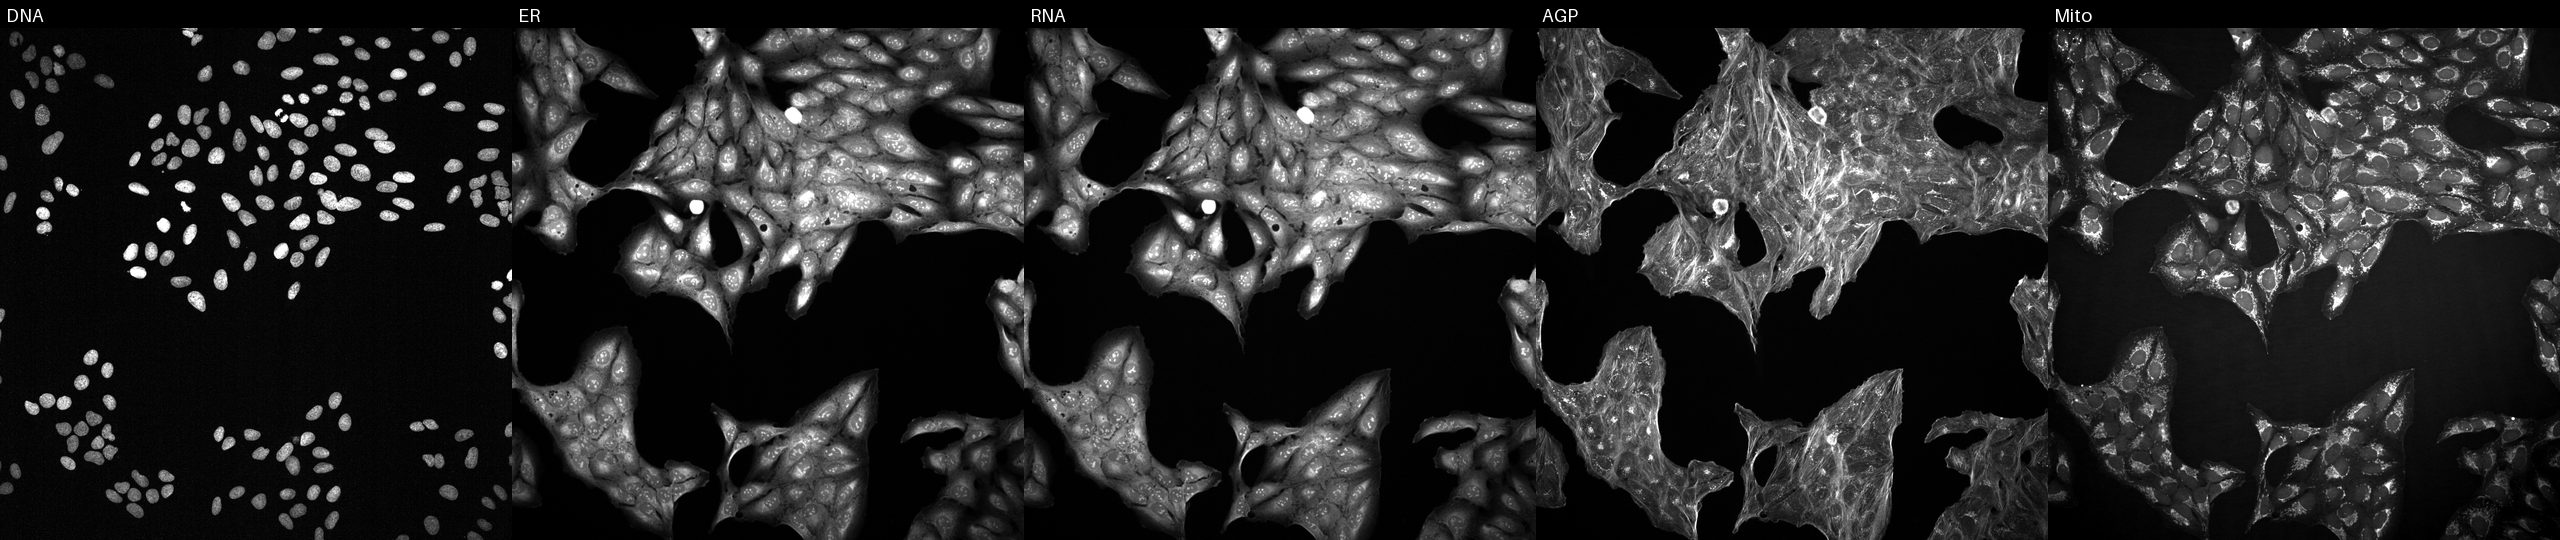
This image strip shows the five Cell Painting channels for a single field of U2OS cells exposed to a small-molecule compound (InChIKey QHKYPYXTTXKZST-UHFFFAOYSA-N). Channels (left→right): DNA, ER, RNA, AGP, and Mito. Source 2, plate 1053600674, well M12.